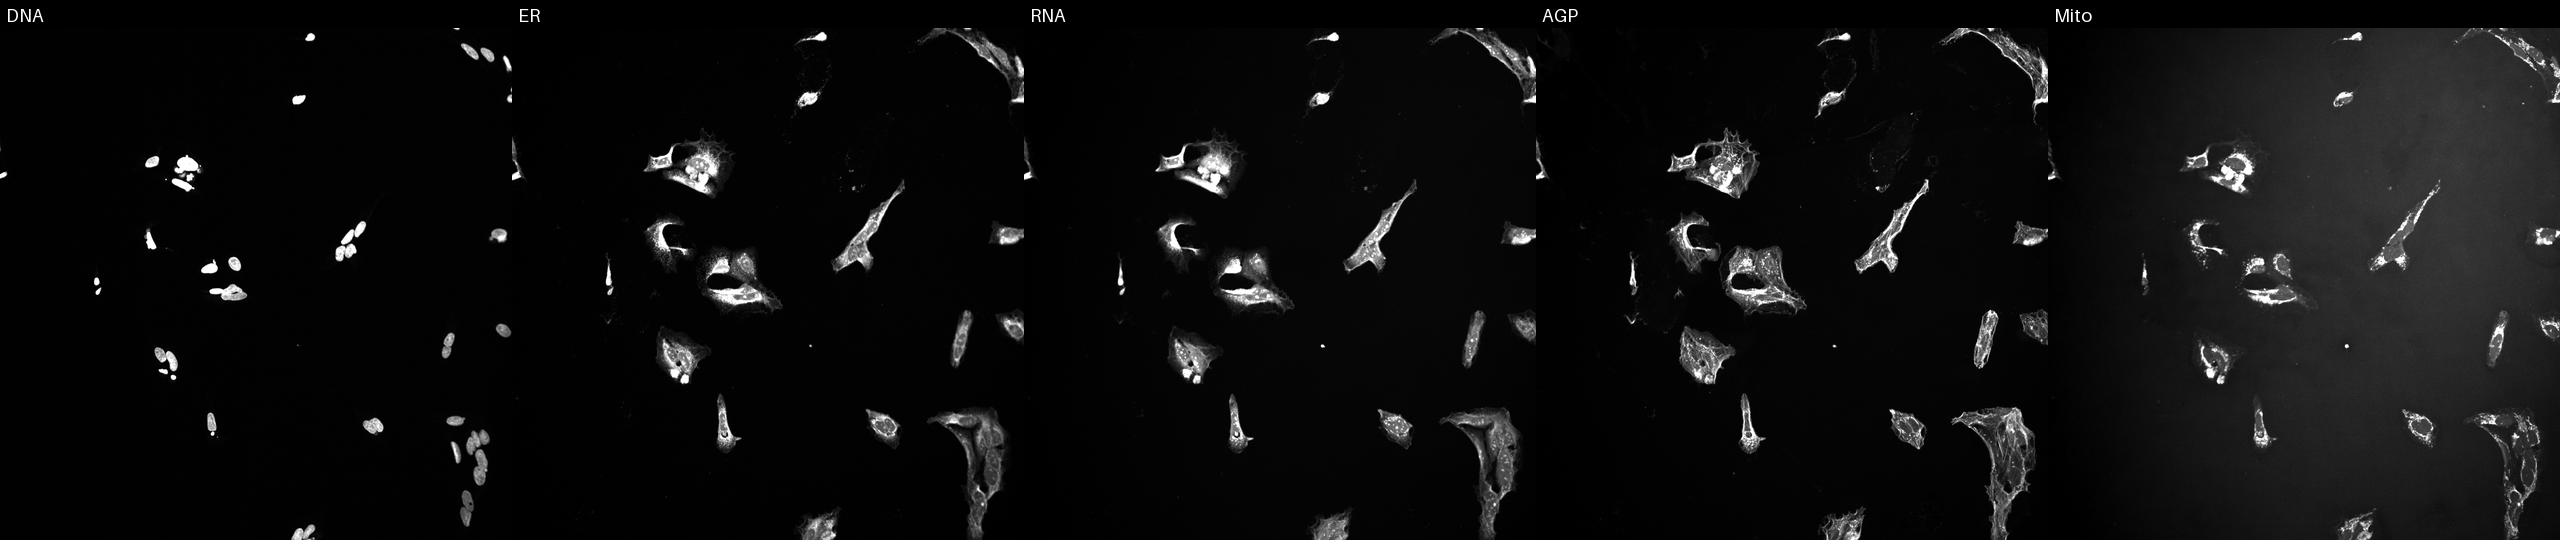
U2OS cells, Cell Painting assay, exposed to a small-molecule compound (JUMP id JCP2022_041139). From left to right: Hoechst 33342, concanavalin A, SYTO 14, phalloidin and WGA, MitoTracker. Each panel is percentile-stretched 16-bit fluorescence.